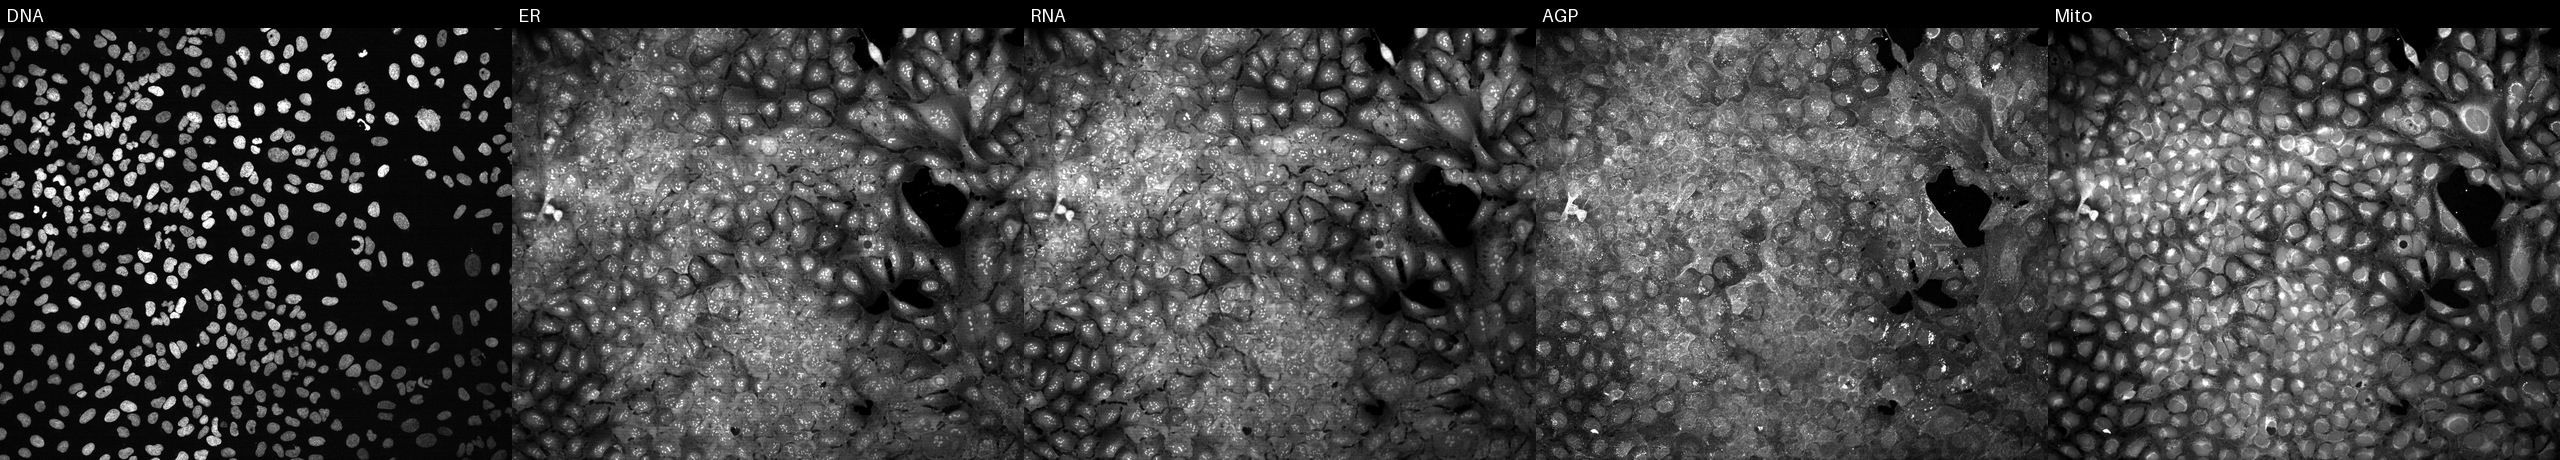
The five panels, left to right, show DNA, ER, RNA, AGP, and Mito. U2OS osteosarcoma cells CRISPR-edited to disrupt ARFGAP3. Cell Painting assay, JUMP-CP dataset. Source 13, plate CP-CC9-R1-01, well J20.